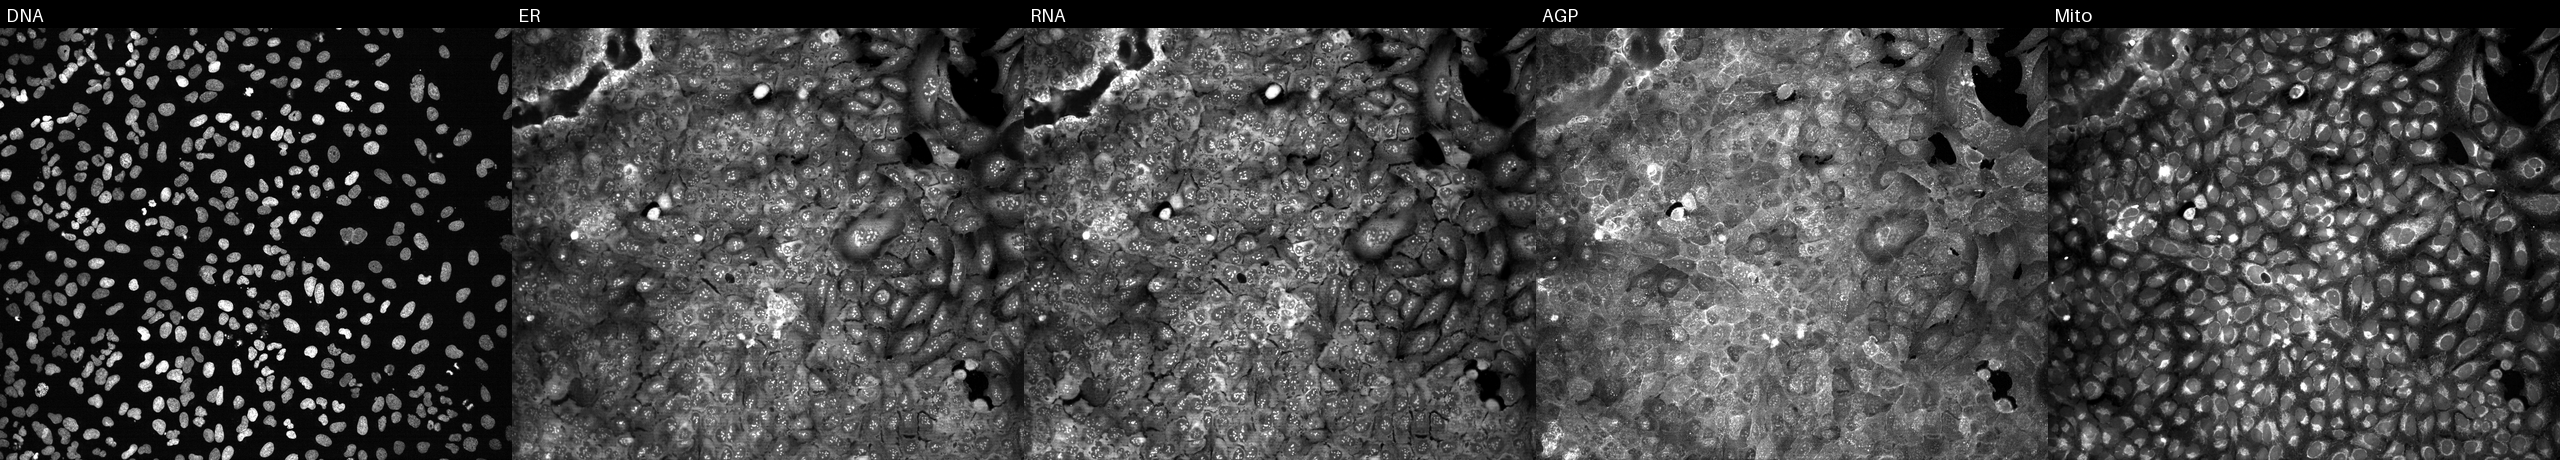
Channels (left→right): DNA, ER, RNA, AGP, and Mito. U2OS osteosarcoma cells following CRISPR knockout of CD160. Cell Painting assay, JUMP-CP dataset. Source 13, plate CP-CC9-R5-01, well G22.